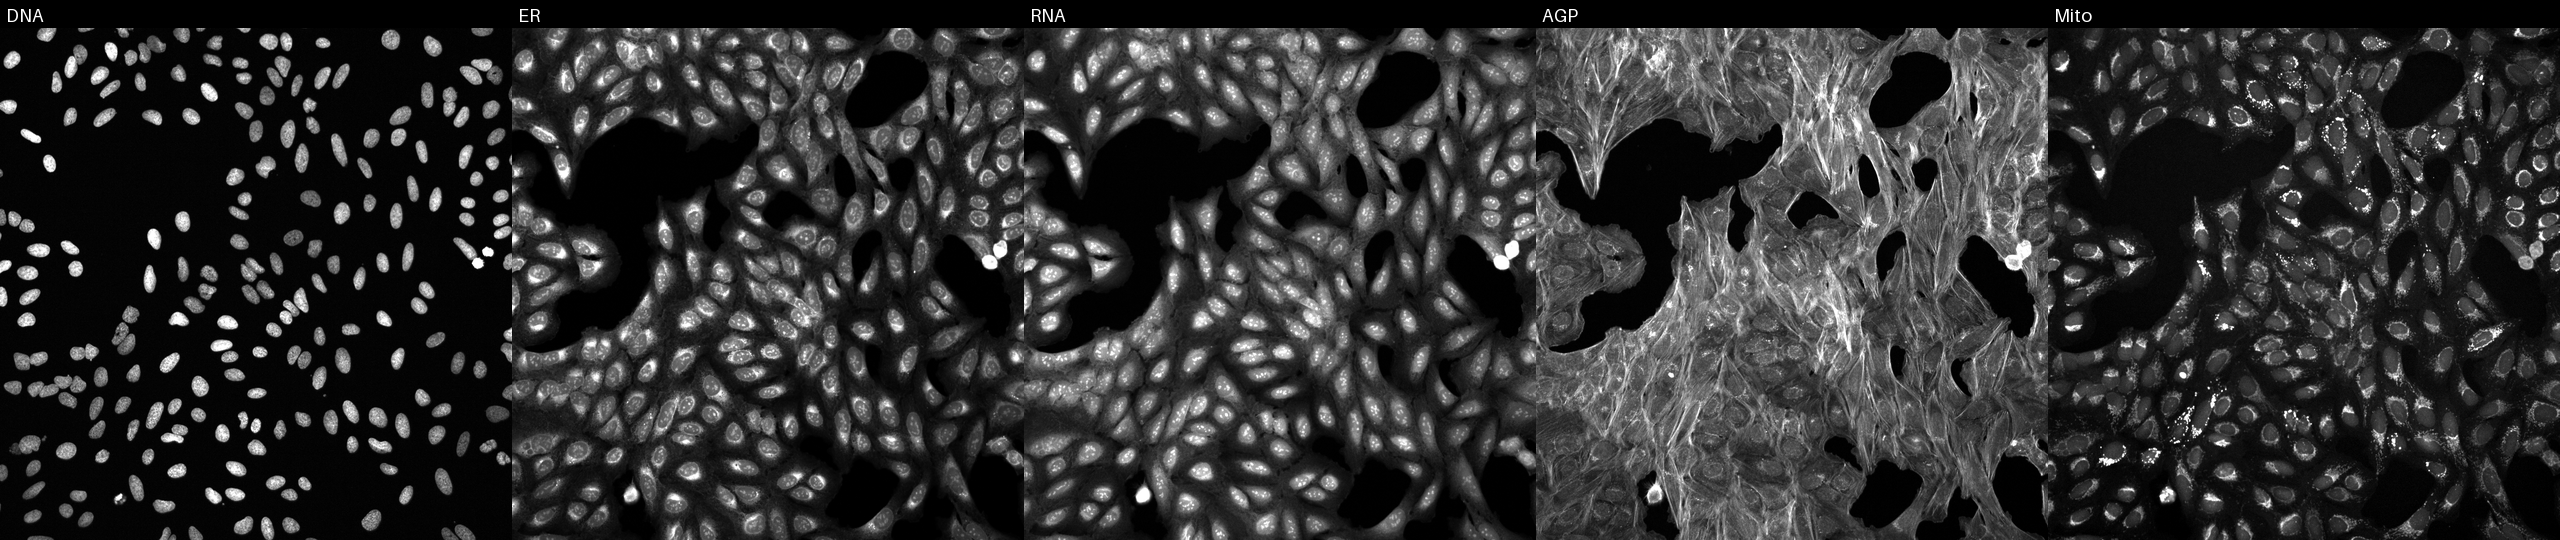
Panels show, left to right, DNA, ER, RNA, AGP, and Mito. U2OS osteosarcoma cells exposed to DMSO alone as a negative control (JUMP id JCP2022_033924). Cell Painting assay, JUMP-CP dataset.